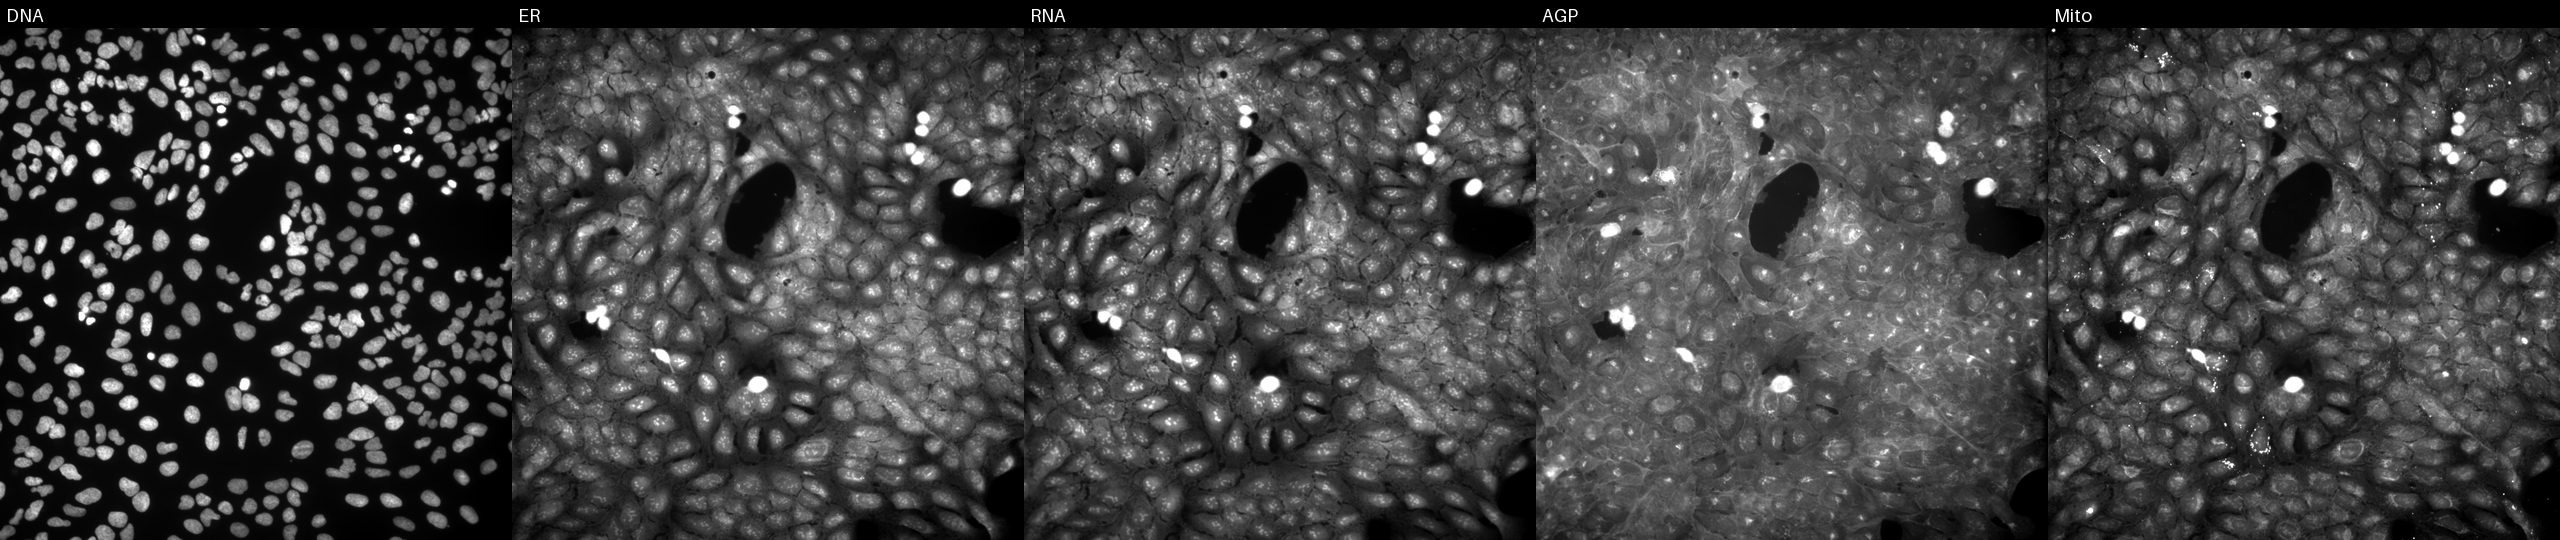
This image strip shows the five Cell Painting channels for a single field of U2OS cells exposed to a small-molecule compound (InChIKey MZTYAVVWCUVWPU-UHFFFAOYSA-N) [SMILES: CCc1cccc(C)c1NC(=O)CSc1n[nH]c(=N)s1] (JUMP id JCP2022_057606). Panels show, left to right, Hoechst 33342, concanavalin A, SYTO 14, phalloidin and WGA, MitoTracker. Source 9, plate GR00003381, well N27.